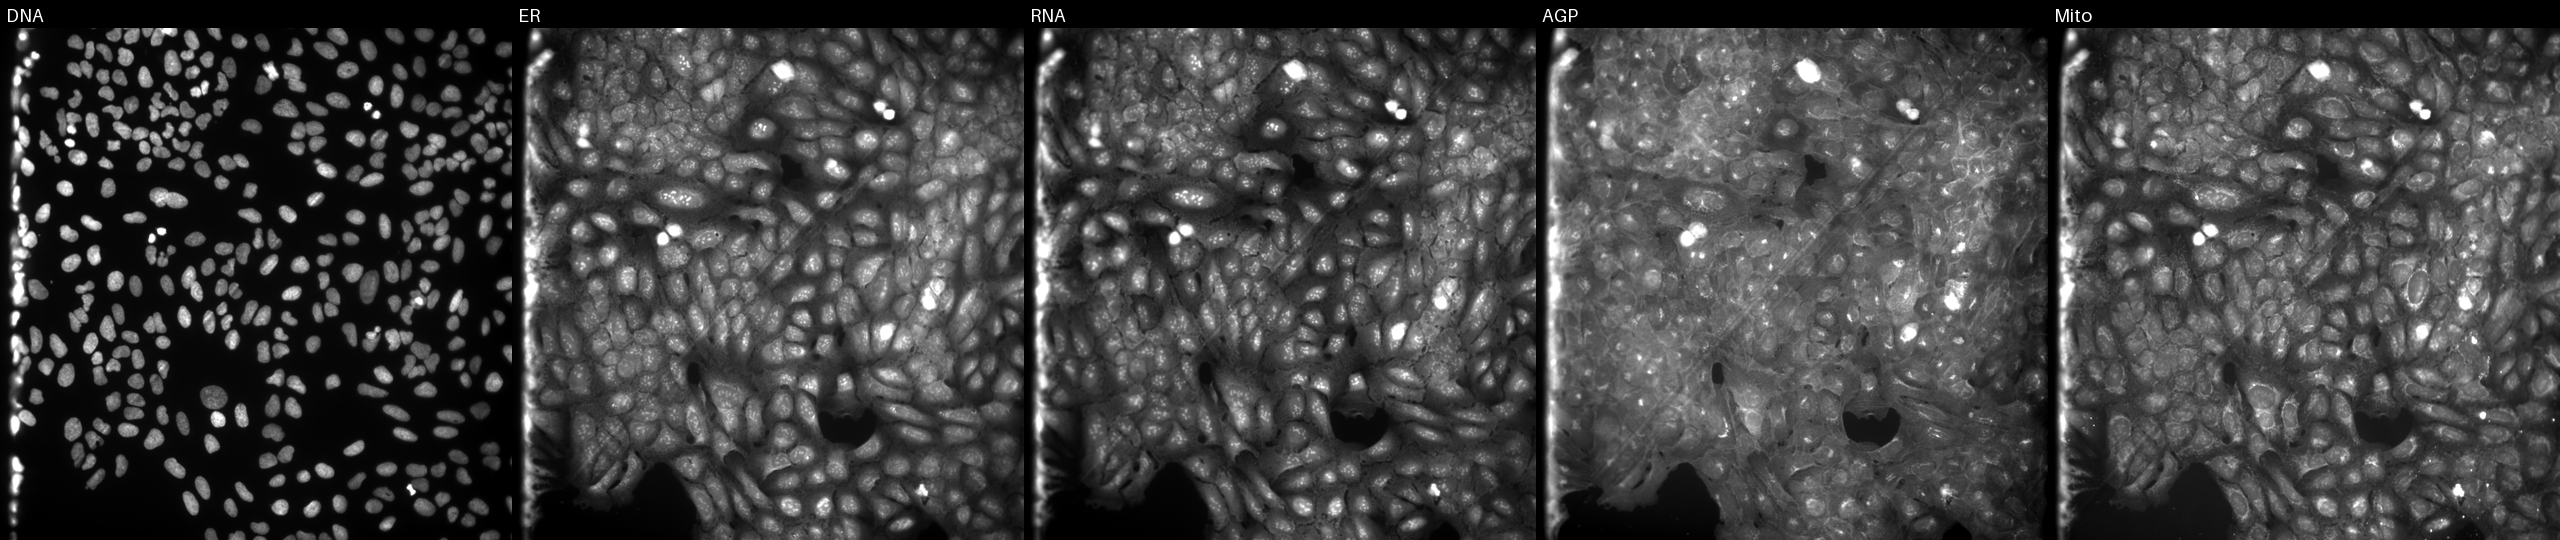
From left to right: Hoechst 33342, concanavalin A, SYTO 14, phalloidin and WGA, MitoTracker. U2OS osteosarcoma cells exposed to a small-molecule compound (InChIKey KNNPAJBJUSJPJF-UHFFFAOYSA-N). Cell Painting assay, JUMP-CP dataset. Source 9, plate GR00003381, well K05.